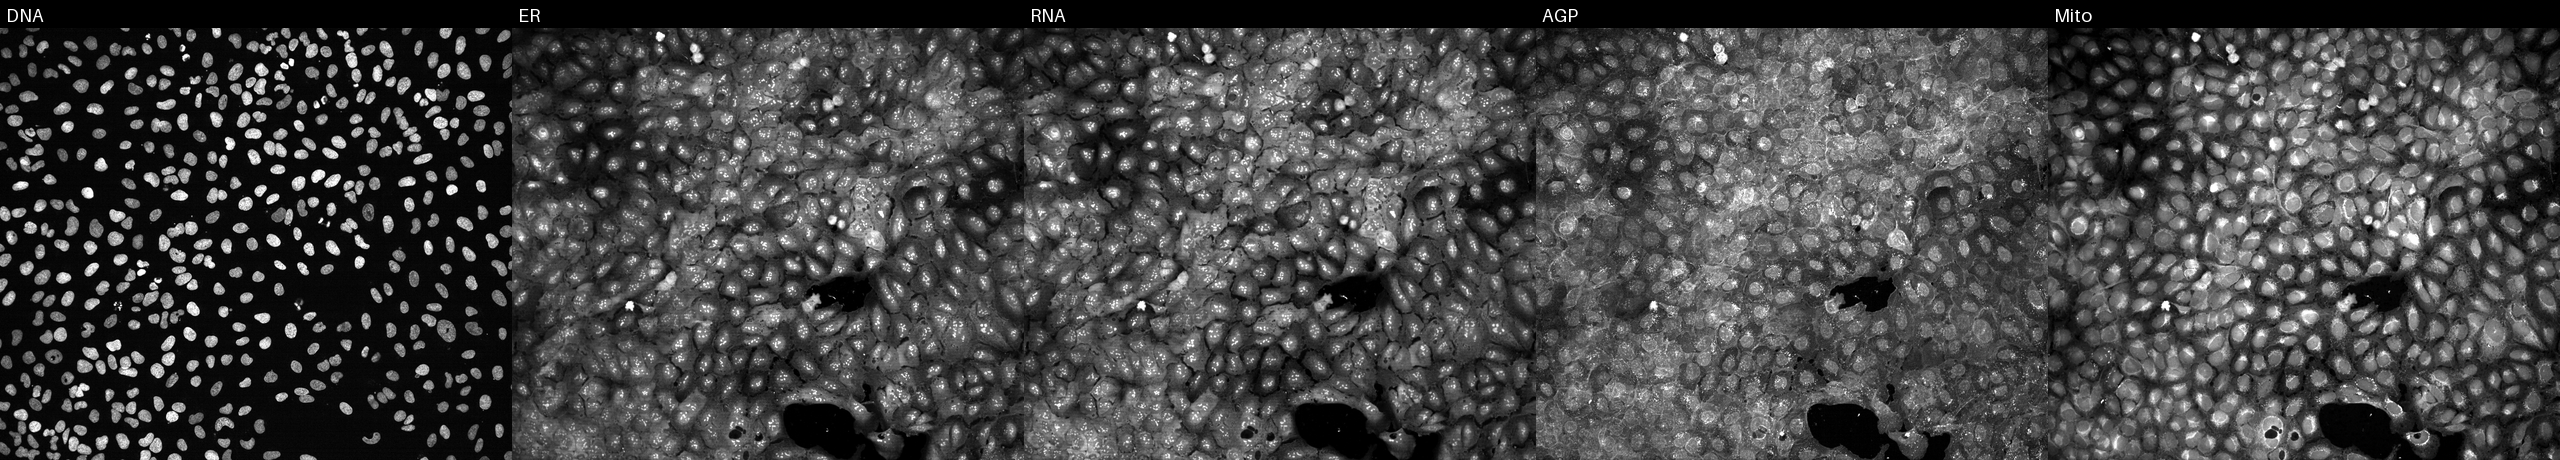
Five-channel Cell Painting image of U2OS cells with ATP6V0D2 knocked out by CRISPR (JUMP id JCP2022_800731). Channels (left→right): DNA, ER, RNA, AGP, and Mito.